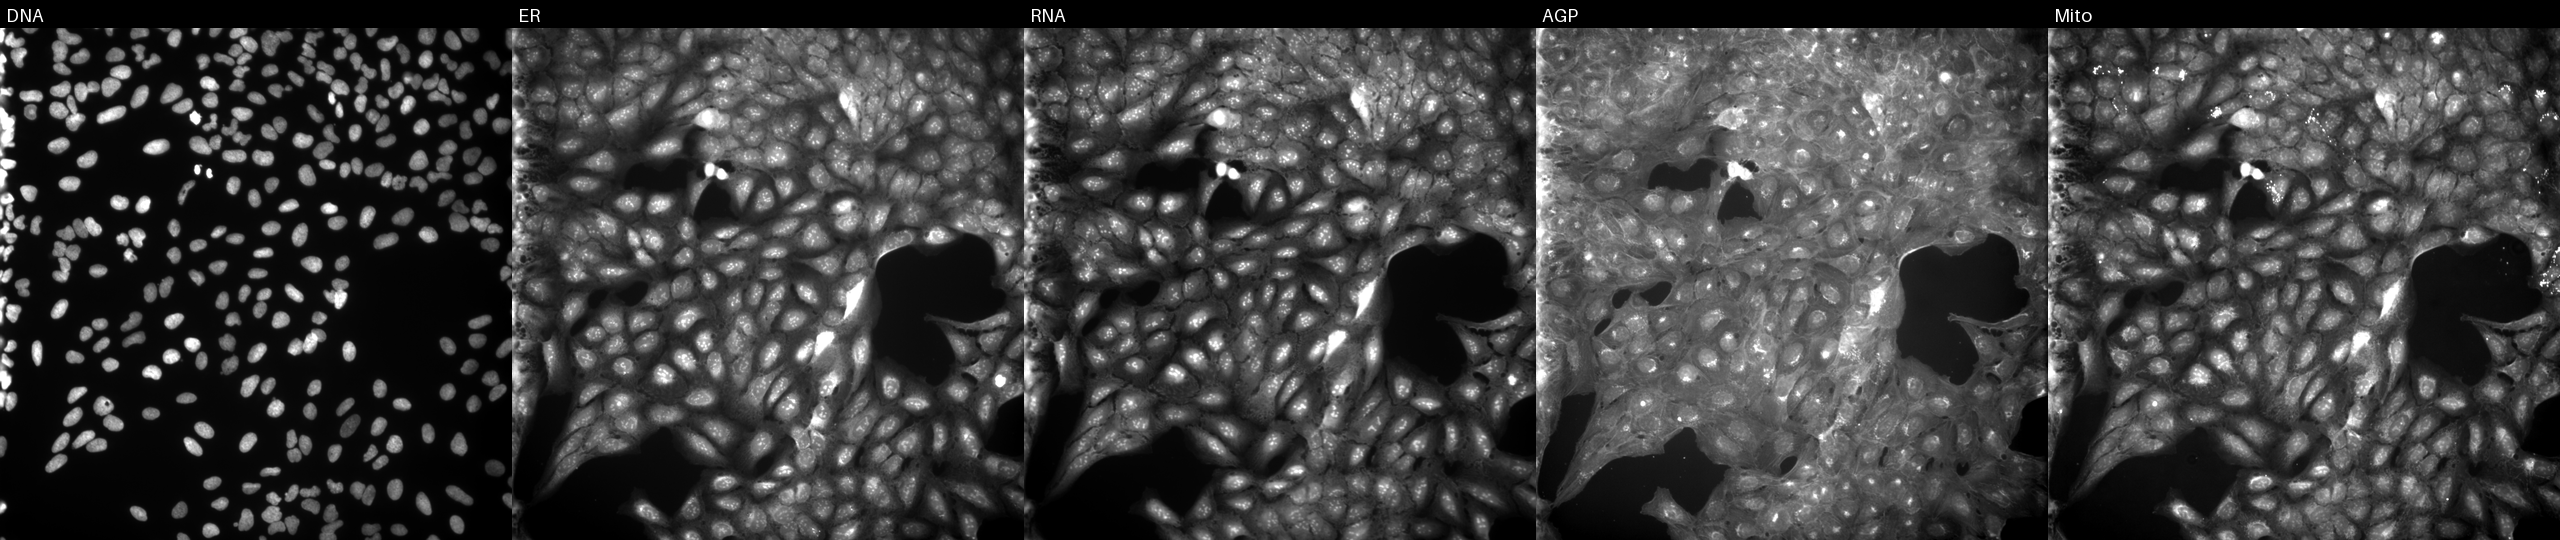
U2OS cells, Cell Painting assay, exposed to a small-molecule compound (InChIKey ZWTOGAIWUUHWHV-UHFFFAOYSA-N) (JUMP id JCP2022_116170). From left to right: DNA (nuclei); ER (endoplasmic reticulum); RNA (nucleoli and cytoplasmic RNA); AGP (actin cytoskeleton, Golgi, and plasma membrane); Mito (mitochondria). Each panel is percentile-stretched 16-bit fluorescence.